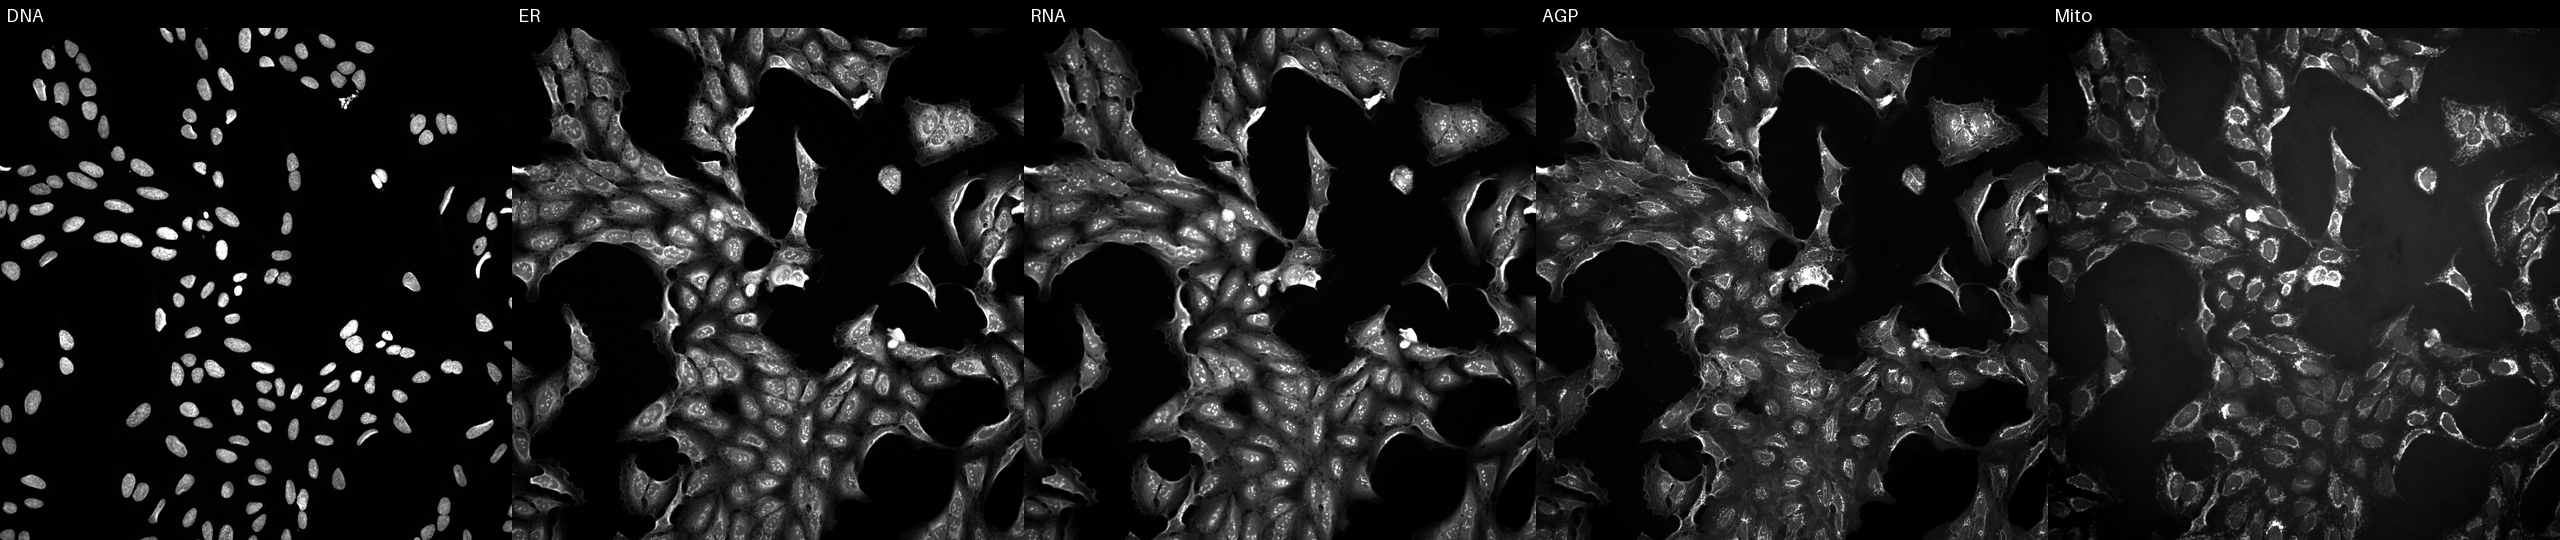
U2OS cells, Cell Painting assay, exposed to a small-molecule compound (InChIKey BLVQHYHDYFTPDV-UHFFFAOYSA-N). Panels show, left to right, Hoechst 33342, concanavalin A, SYTO 14, phalloidin and WGA, MitoTracker. Each panel is percentile-stretched 16-bit fluorescence.